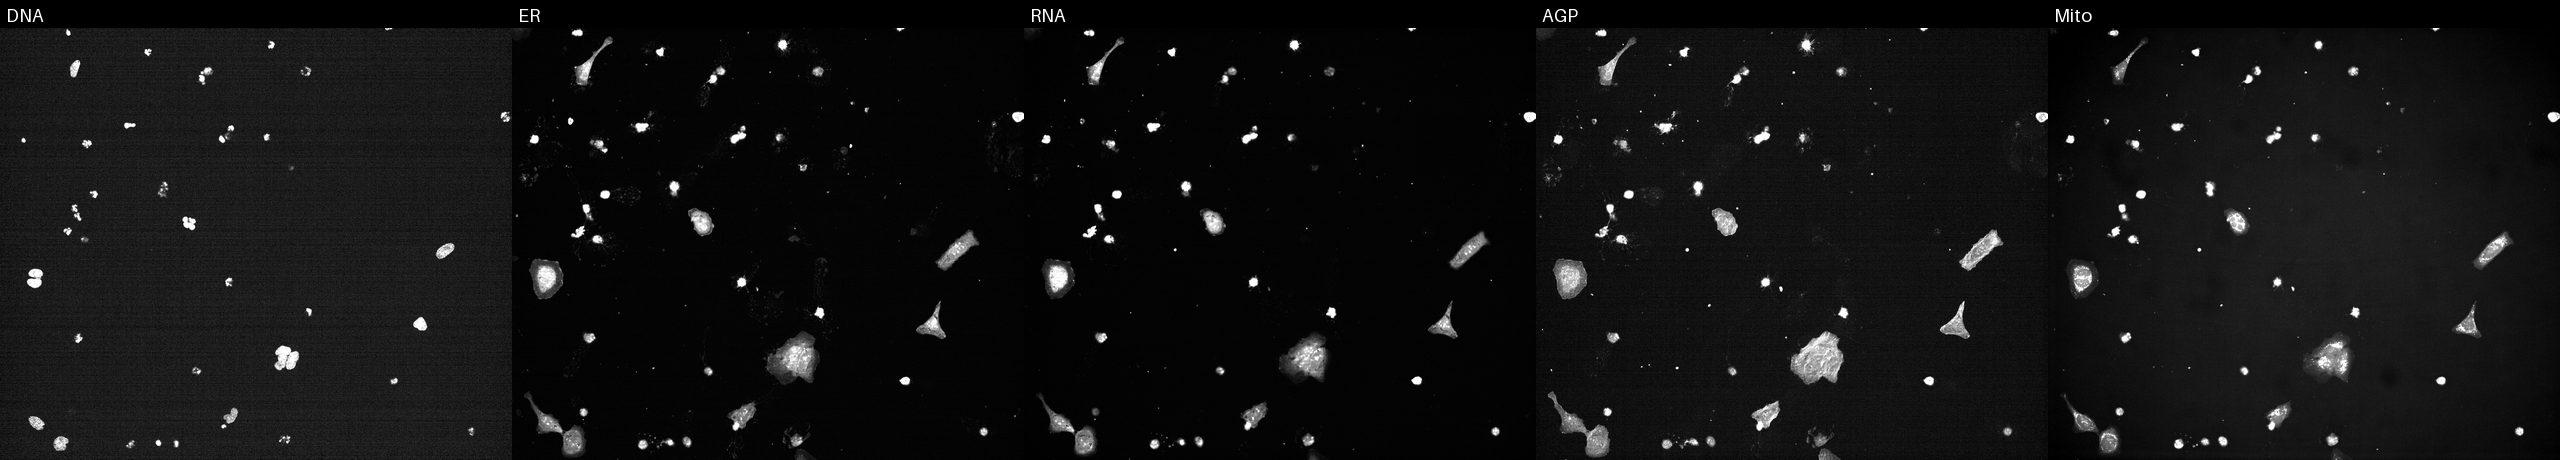
U2OS cells, Cell Painting assay, treated with a small-molecule compound (InChIKey HYFHYPWGAURHIV-UHFFFAOYSA-N) [SMILES: COC(=O)CC(O)(CCCC(C)(C)O)C(=O)OC1C(OC)=CC23CCCN2CCc2cc4c(cc2C13)OCO4]. Channels (left→right): Hoechst 33342, concanavalin A, SYTO 14, phalloidin and WGA, MitoTracker. Each panel is percentile-stretched 16-bit fluorescence.